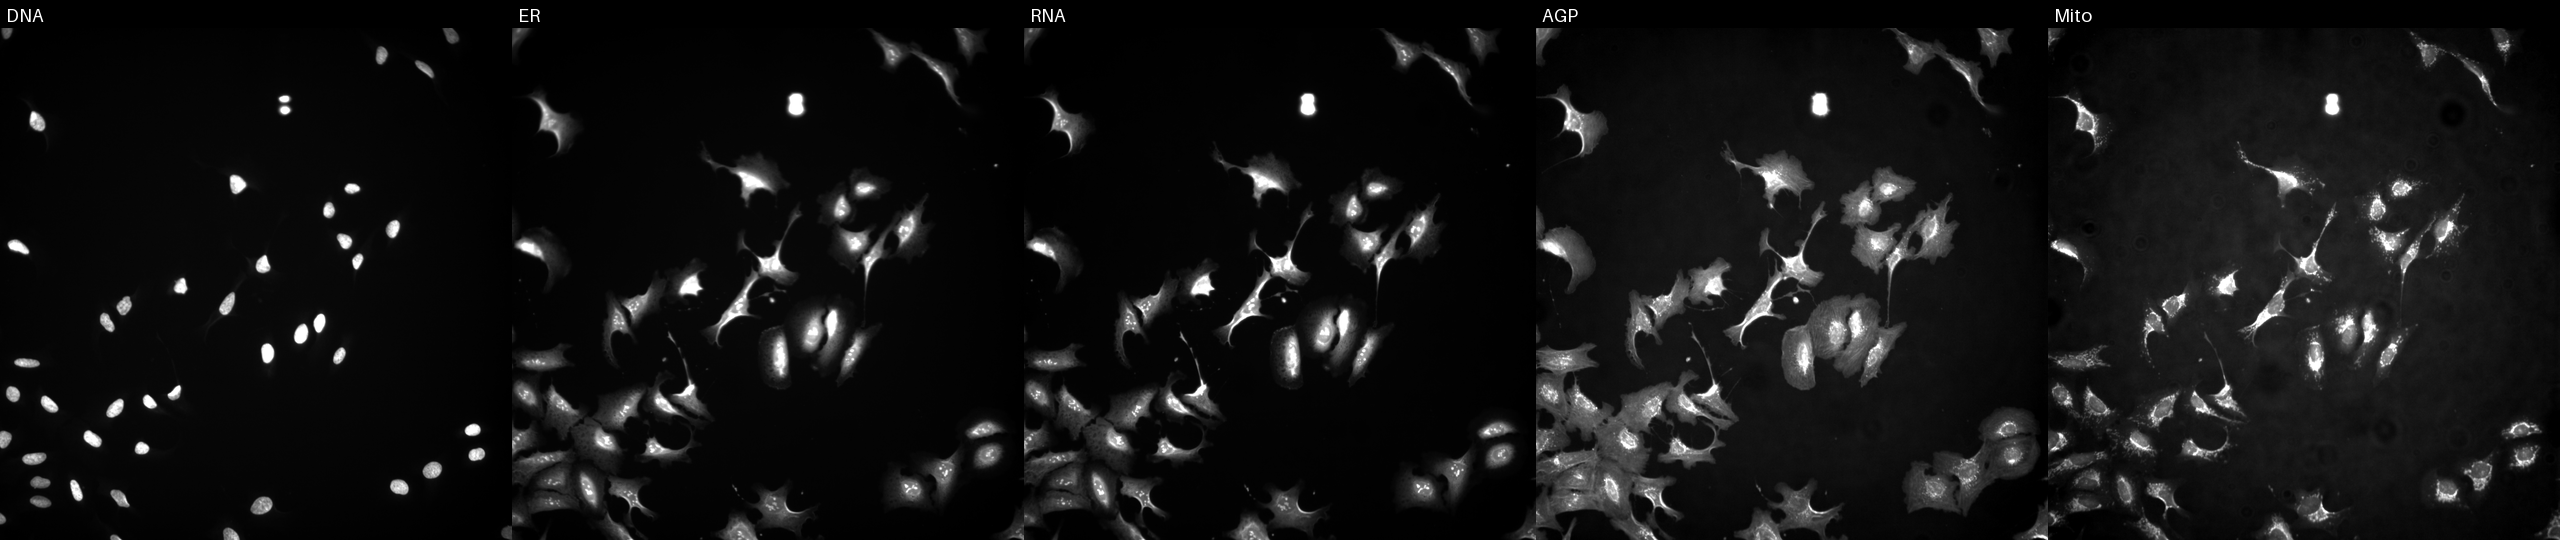
Channels (left→right): Hoechst 33342, concanavalin A, SYTO 14, phalloidin and WGA, MitoTracker. U2OS osteosarcoma cells with ZNF418 overexpressed (ORF). Cell Painting assay, JUMP-CP dataset.